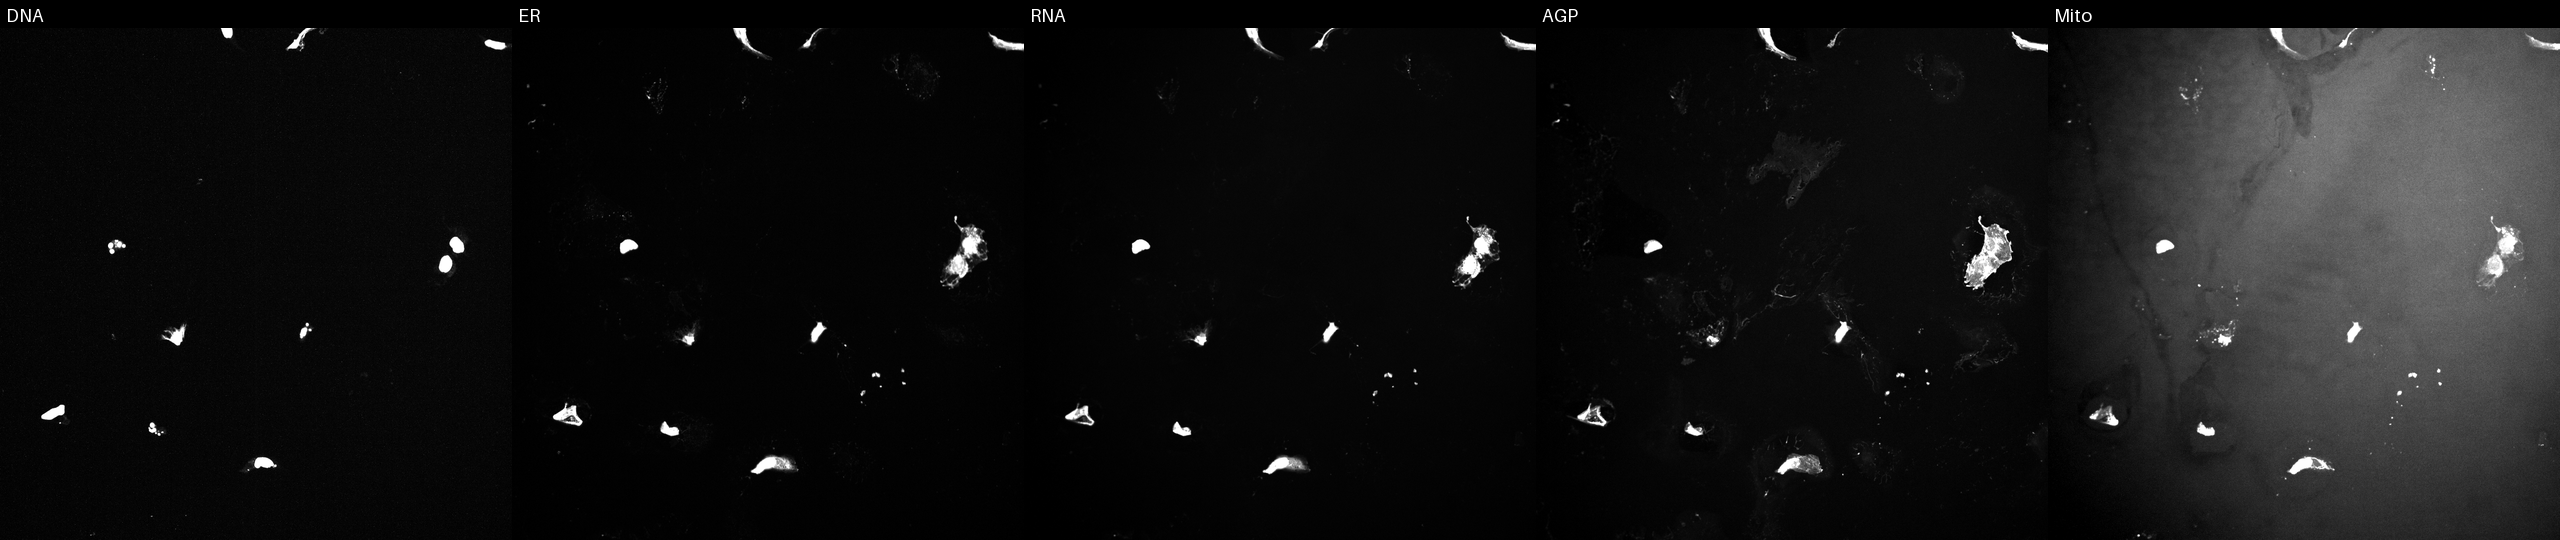
High-content fluorescence microscopy (Cell Painting). Cell line: U2OS. Perturbation: perturbed with a small-molecule compound (InChIKey WSMQUUGTQYPVPD-UHFFFAOYSA-N). Channels (left→right): DNA, ER, RNA, AGP, and Mito. Source 10, plate Dest210726-160150, well O23.